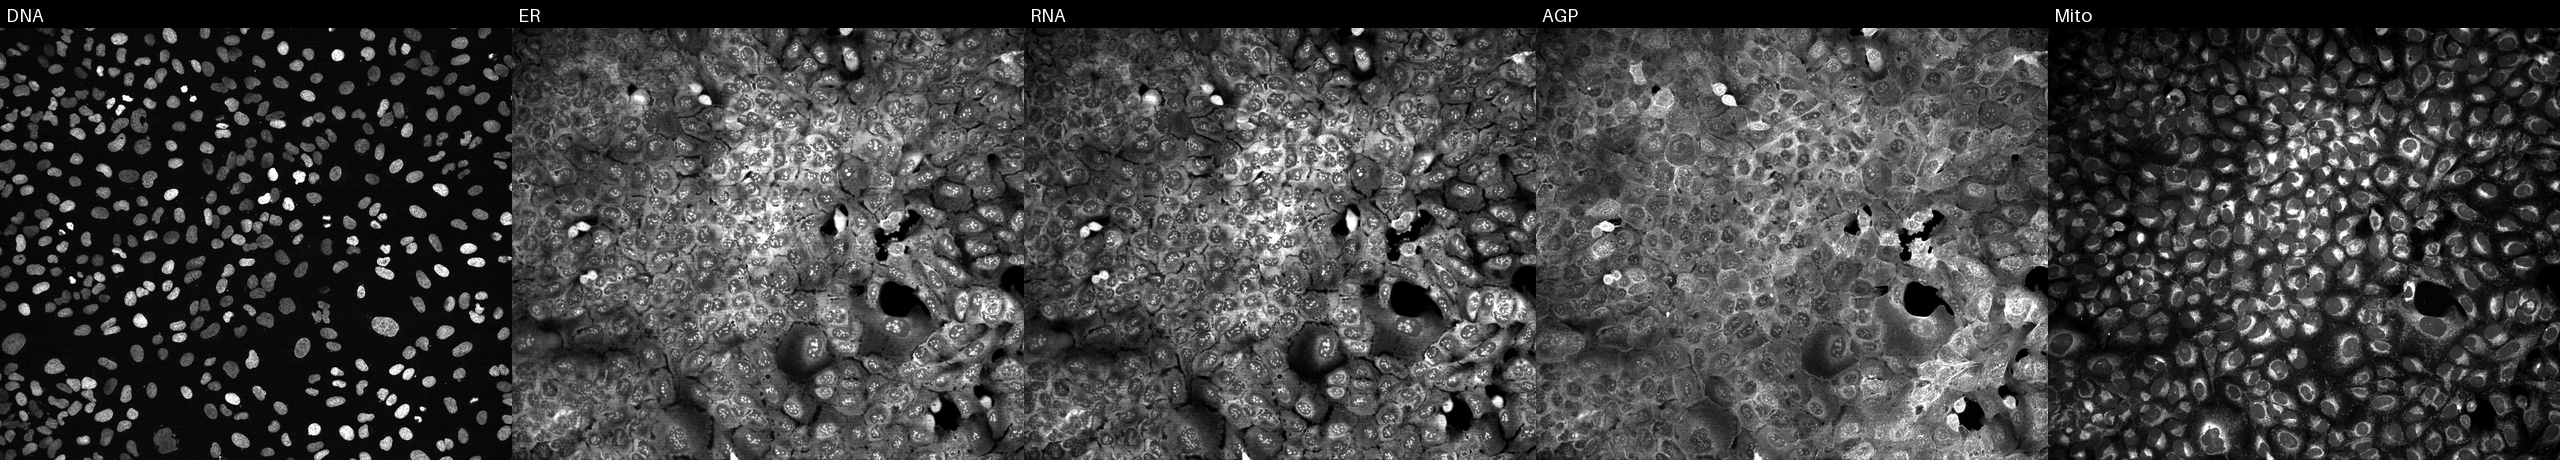
High-content fluorescence microscopy (Cell Painting). Cell line: U2OS. Perturbation: following CRISPR knockout of LIPM. Channels (left→right): Hoechst 33342, concanavalin A, SYTO 14, phalloidin and WGA, MitoTracker.